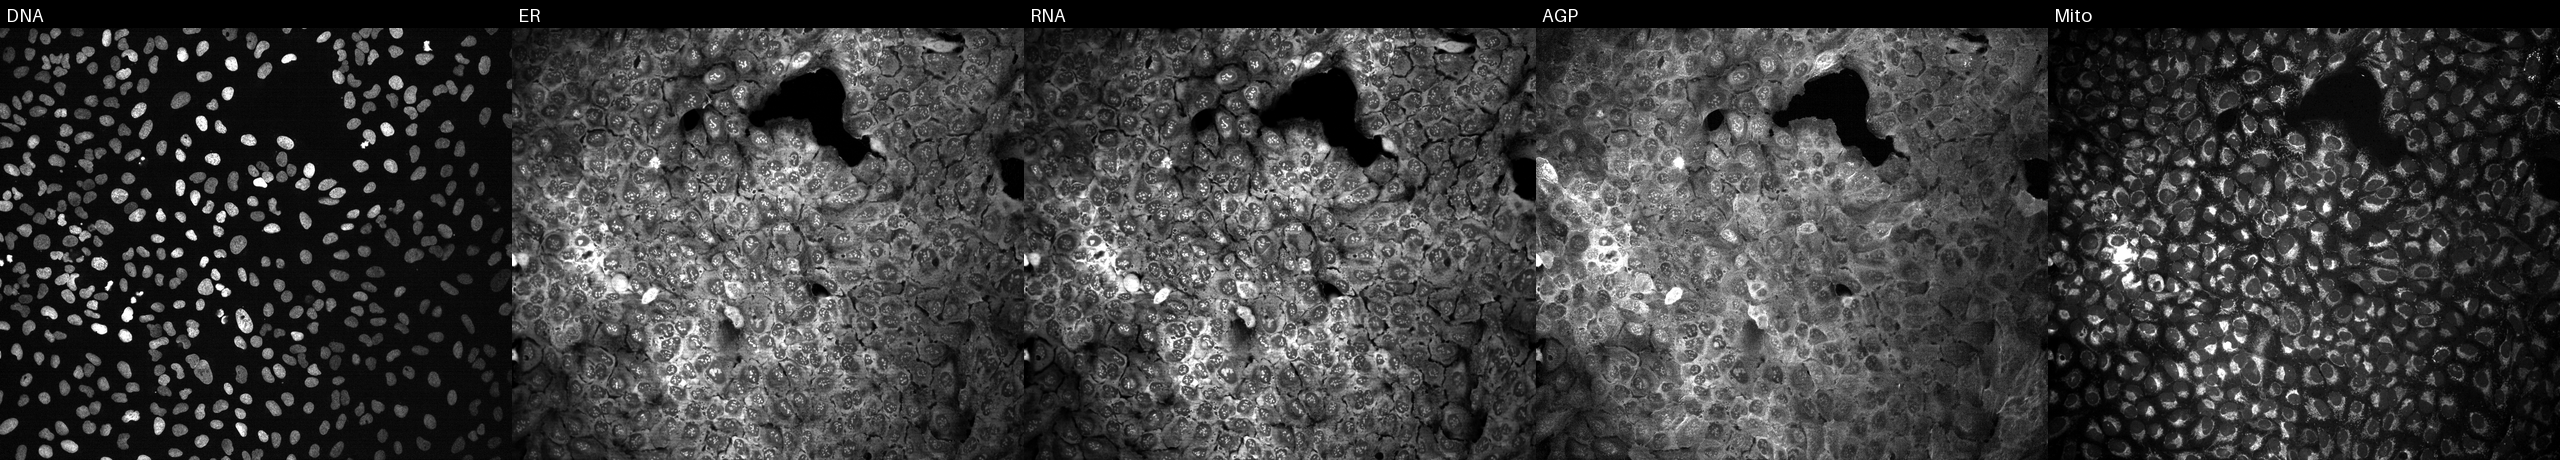
Five-channel Cell Painting image of U2OS cells with HLA-E knocked out by CRISPR. From left to right: Hoechst 33342, concanavalin A, SYTO 14, phalloidin and WGA, MitoTracker. Source 13, plate CP-CC9-R3-01, well K22.